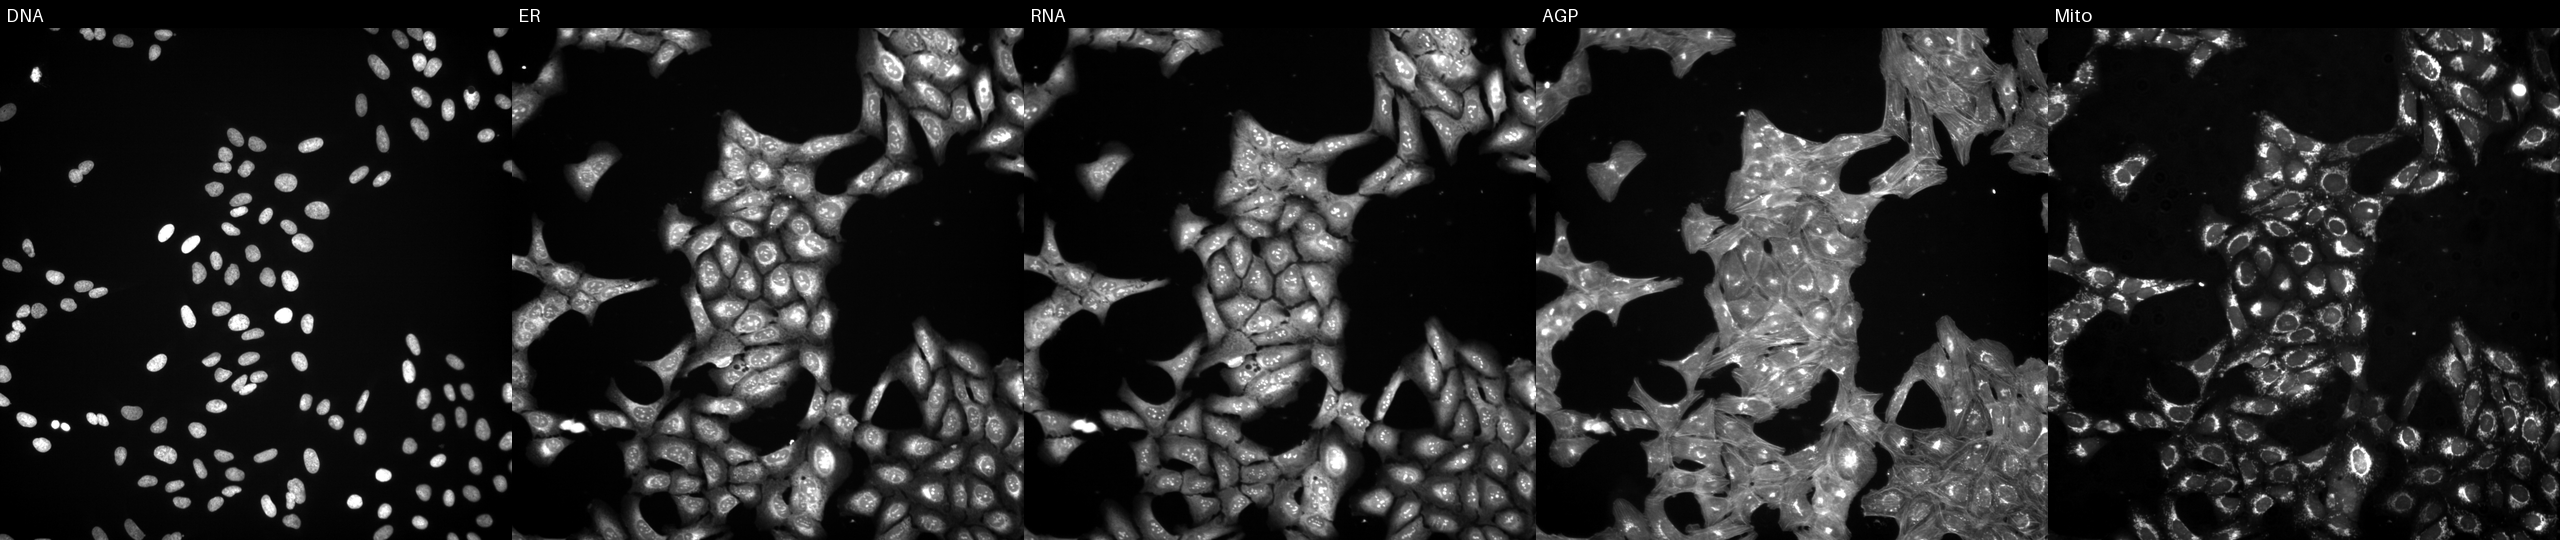
Five-channel Cell Painting image of U2OS cells exposed to the positive-control compound TC-S-7004. Panels show, left to right, DNA, ER, RNA, AGP, and Mito.